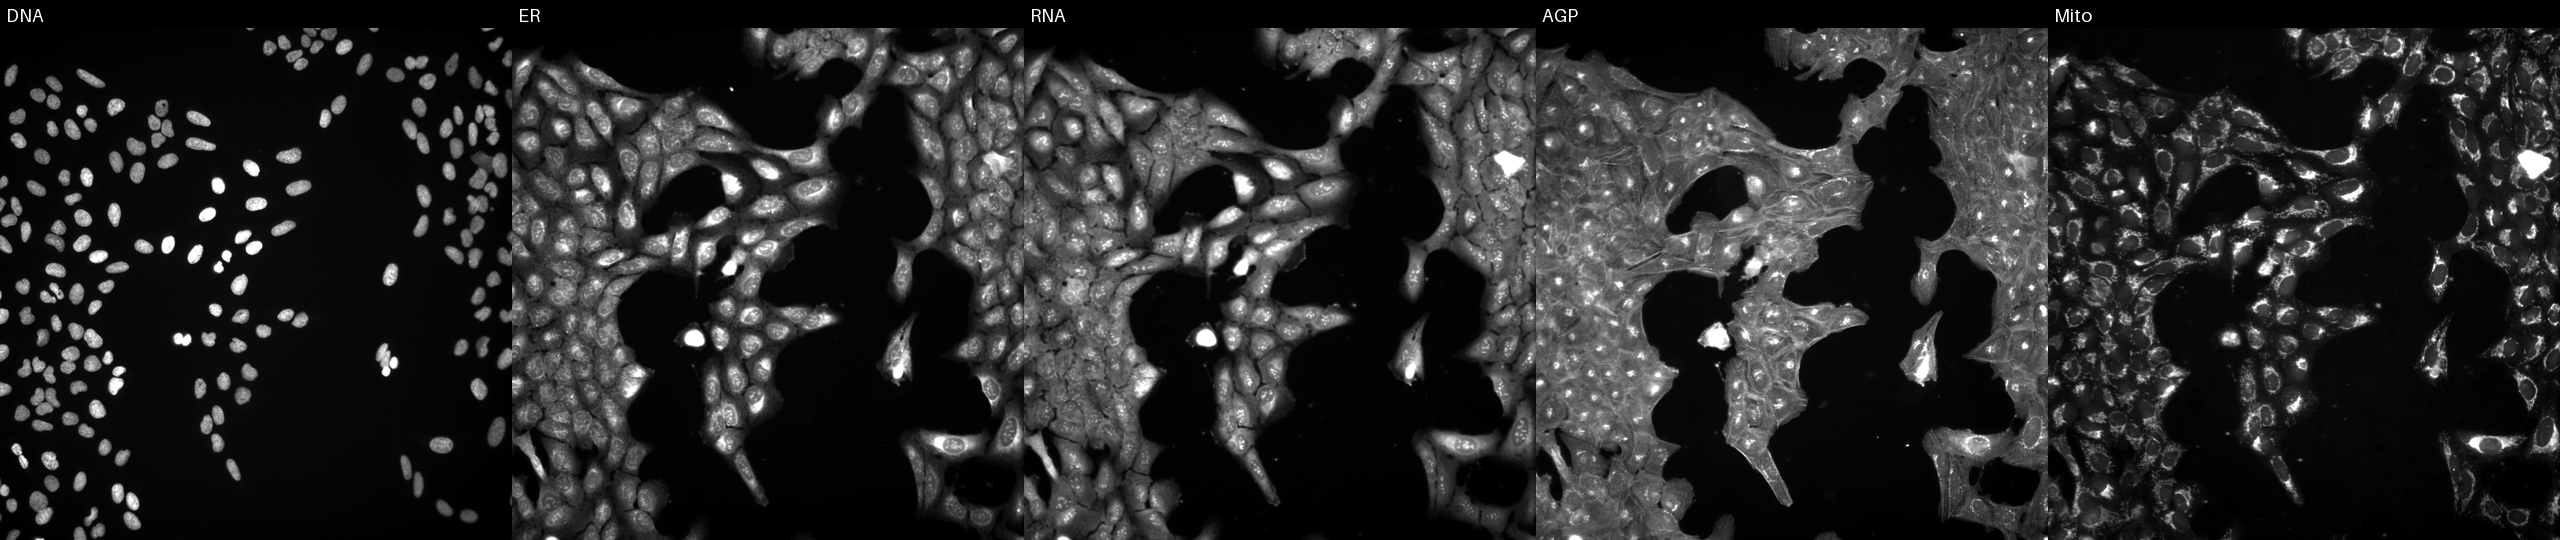
High-content fluorescence microscopy (Cell Painting). Cell line: U2OS. Perturbation: perturbed with a small-molecule compound (InChIKey ODBUHNIFKOFMEH-UHFFFAOYSA-N). The five panels, left to right, show DNA (nuclei); ER (endoplasmic reticulum); RNA (nucleoli and cytoplasmic RNA); AGP (actin cytoskeleton, Golgi, and plasma membrane); Mito (mitochondria).